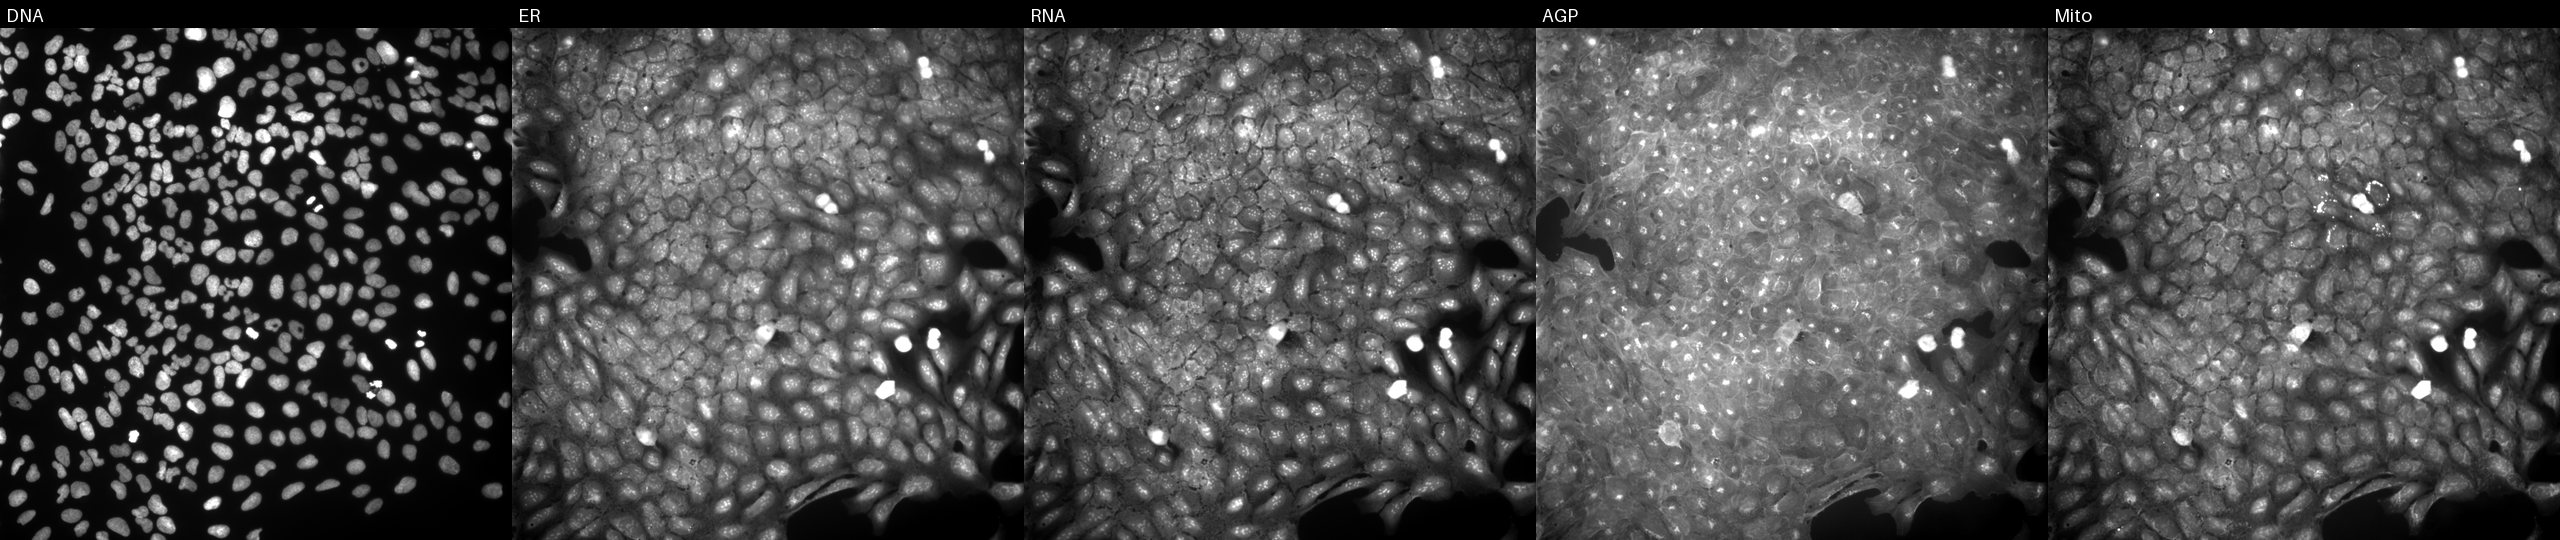
U2OS cells, Cell Painting assay, exposed to a small-molecule compound [SMILES: CCOC(=O)c1ccc2[nH]c(C)cc(=Nc3cccc(C(=O)O)c3)c2c1] (JUMP id JCP2022_092528). From left to right: DNA (nuclei); ER (endoplasmic reticulum); RNA (nucleoli and cytoplasmic RNA); AGP (actin cytoskeleton, Golgi, and plasma membrane); Mito (mitochondria). Each panel is percentile-stretched 16-bit fluorescence.